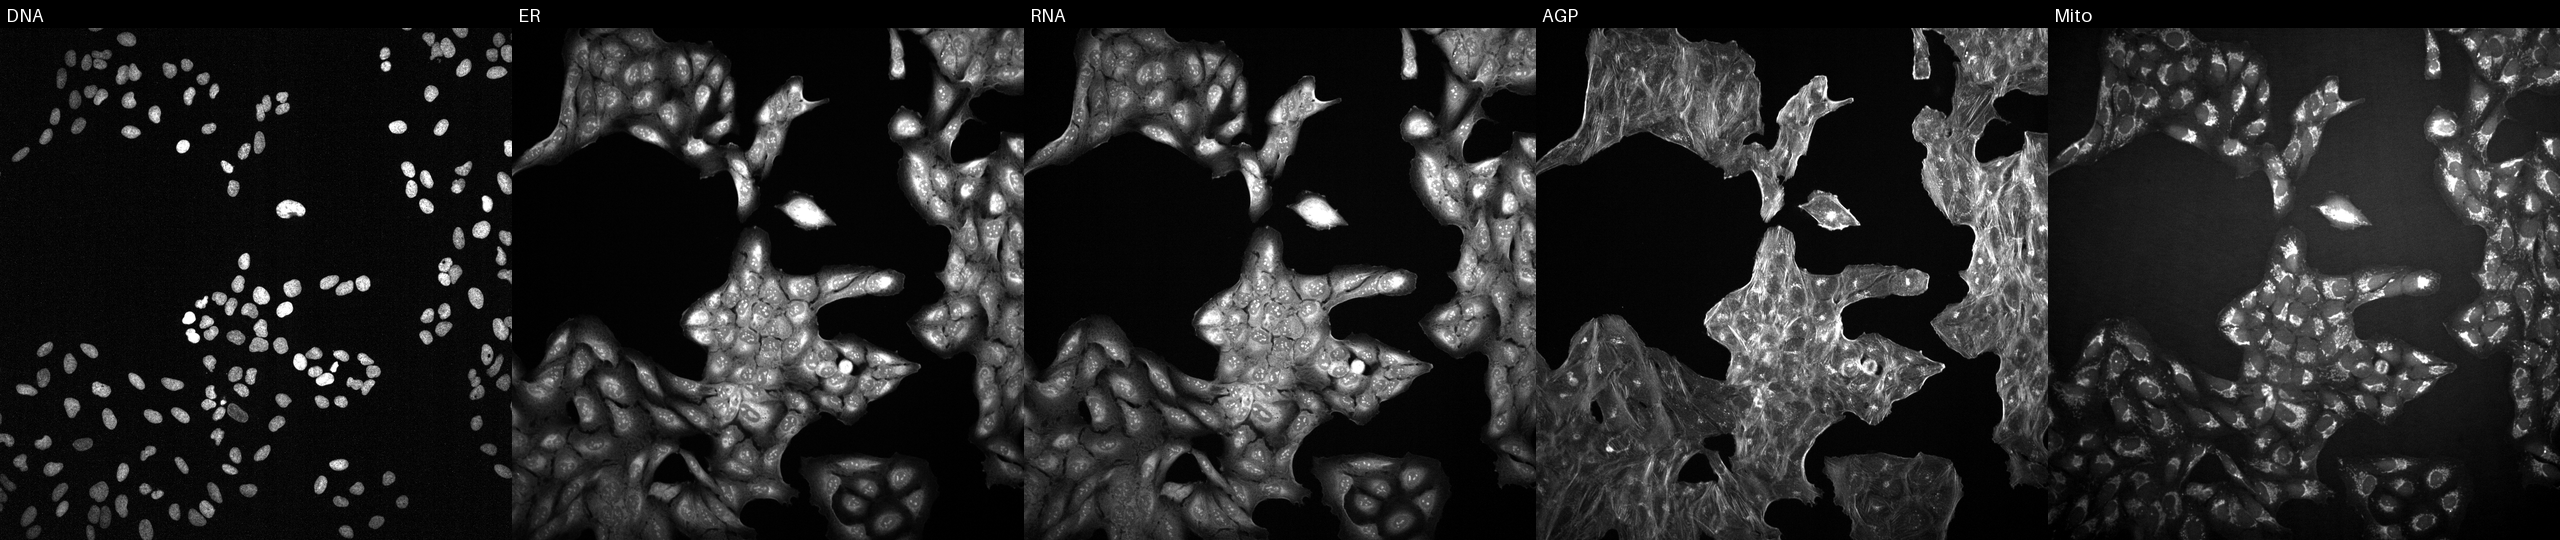
Five-channel Cell Painting image of U2OS cells treated with a small-molecule compound. Panels show, left to right, DNA (nuclei); ER (endoplasmic reticulum); RNA (nucleoli and cytoplasmic RNA); AGP (actin cytoskeleton, Golgi, and plasma membrane); Mito (mitochondria).